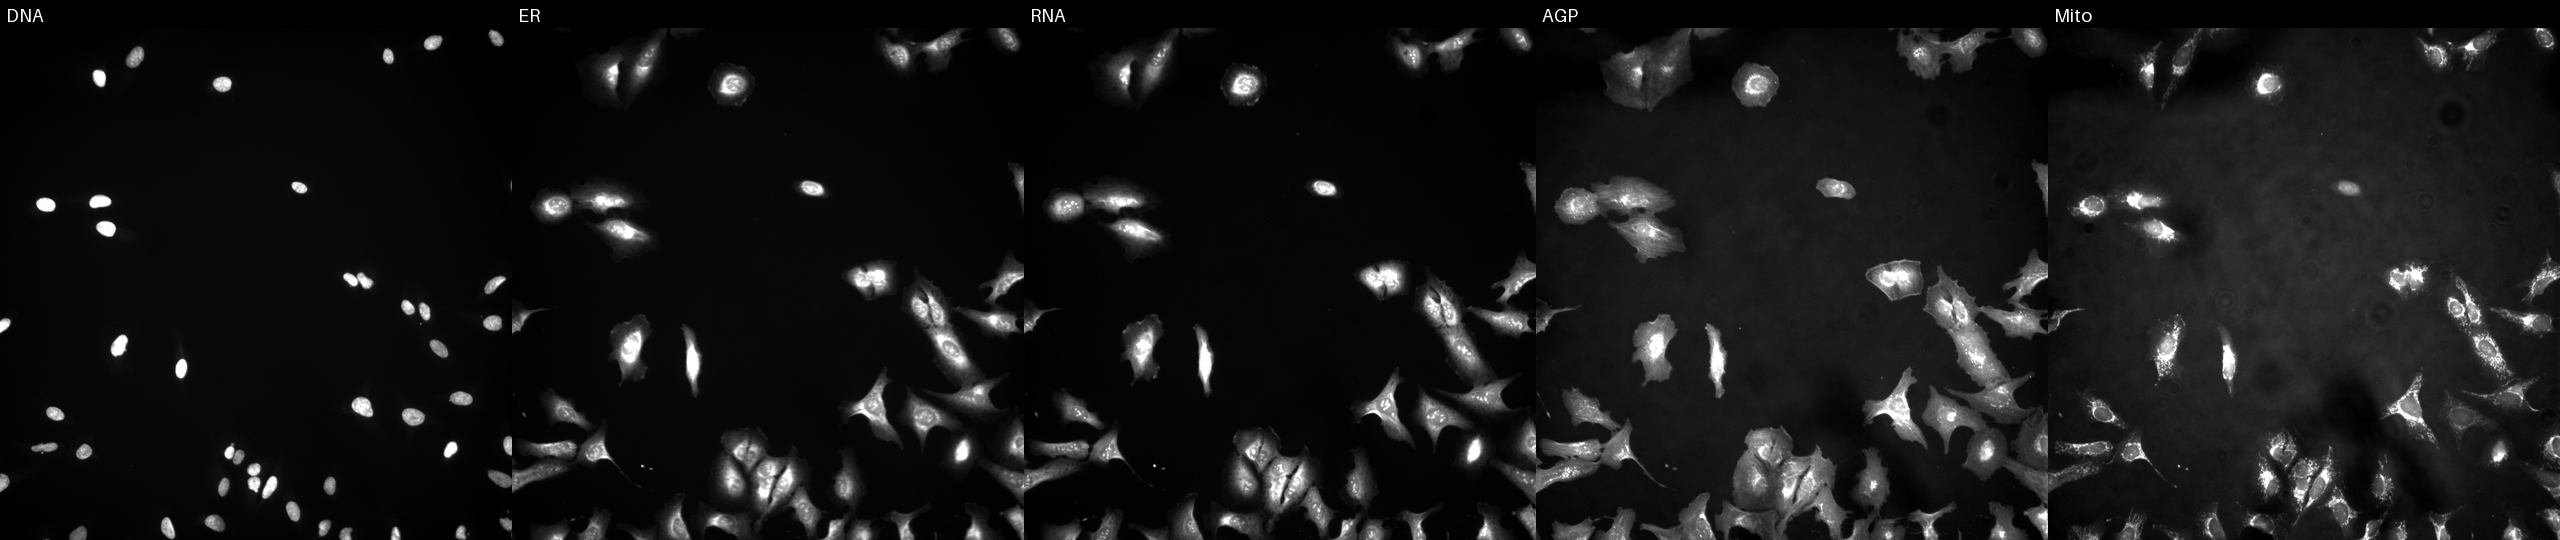
High-content fluorescence microscopy (Cell Painting). Cell line: U2OS. Perturbation: transduced with an ORF construct for DDIT3 (JUMP id JCP2022_905697). From left to right: Hoechst 33342, concanavalin A, SYTO 14, phalloidin and WGA, MitoTracker.